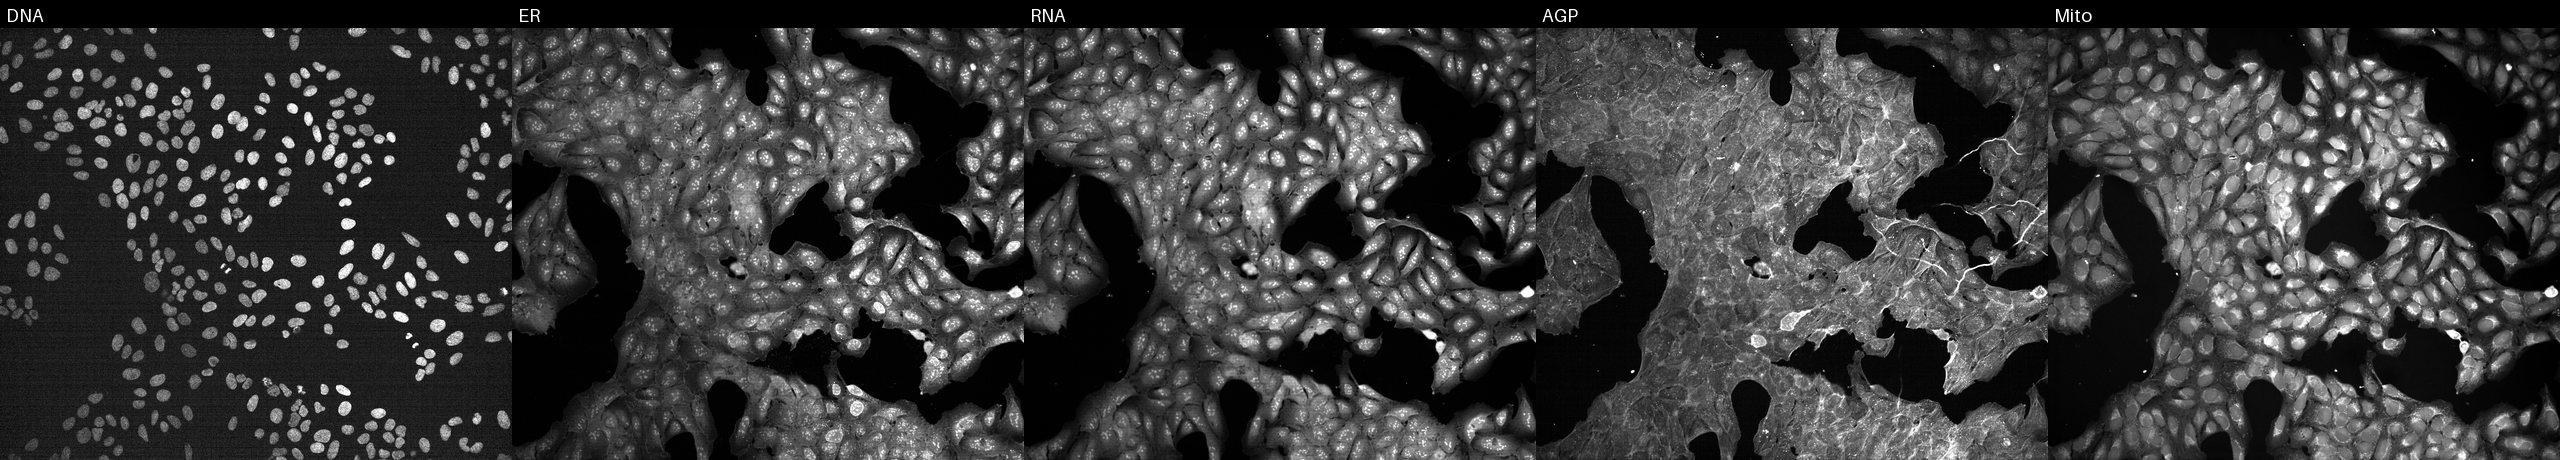
This image strip shows the five Cell Painting channels for a single field of U2OS cells treated with a small-molecule compound (InChIKey FPVKHBSQESCIEP-UHFFFAOYSA-N) [SMILES: OCC1OC(n2cnc3c2N=CNCC3O)CC1O] (JUMP id JCP2022_022191). Panels show, left to right, Hoechst 33342, concanavalin A, SYTO 14, phalloidin and WGA, MitoTracker. Source 7, plate CP1-SC1-25, well O04.